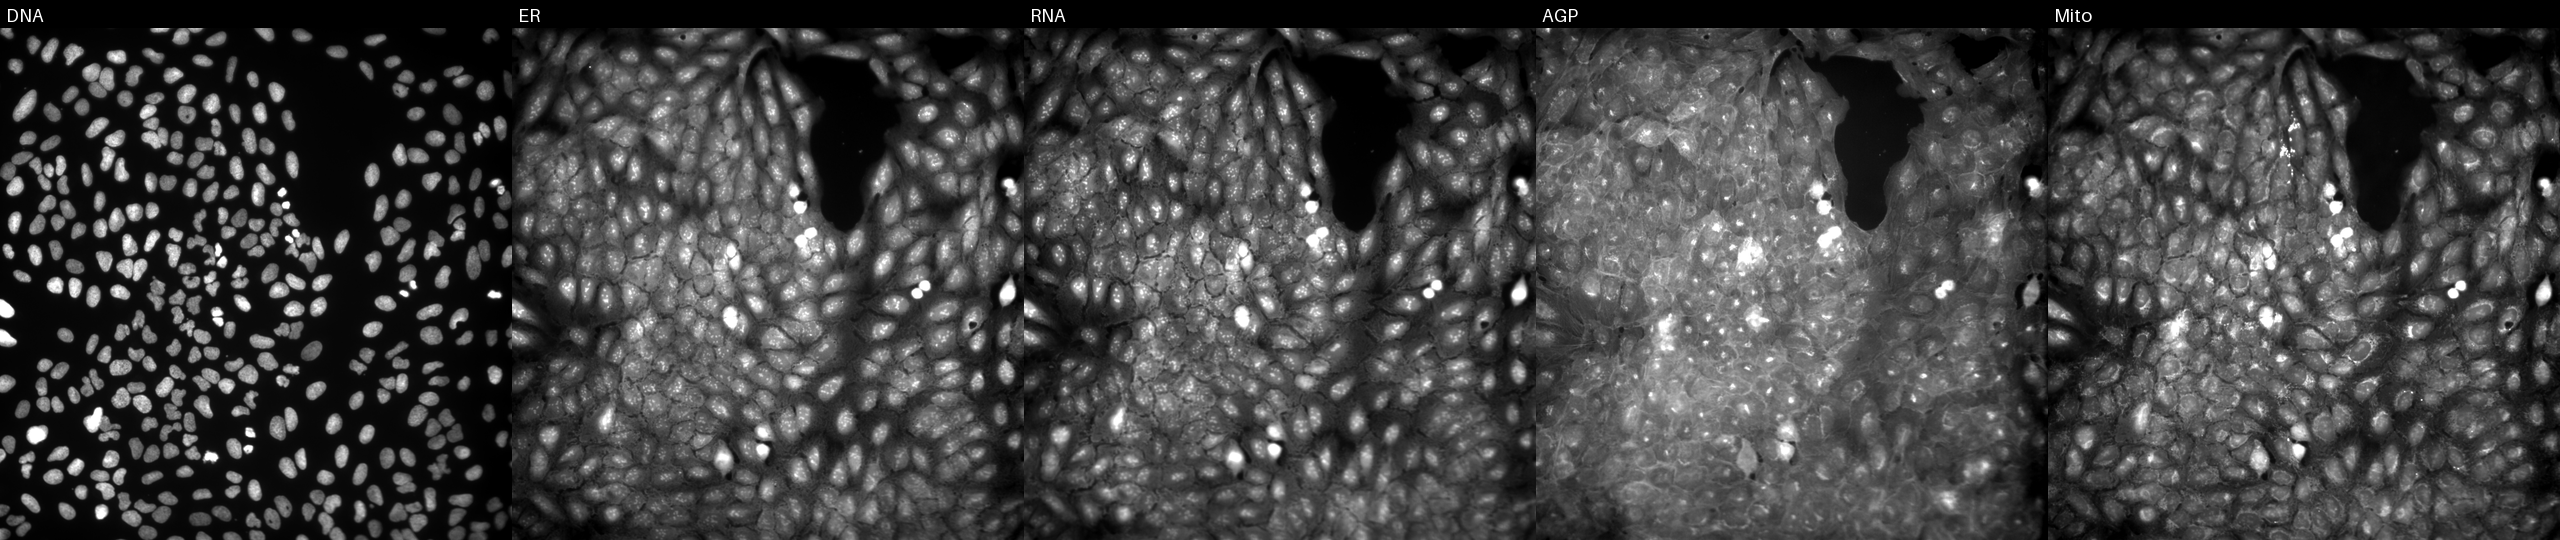
JUMP Cell Painting — COMPOUND plate. U2OS cells perturbed with a small-molecule compound (InChIKey IHCBKCRFXDQJTL-UHFFFAOYSA-N) (JUMP id JCP2022_035017). Panels show, left to right, DNA, ER, RNA, AGP, and Mito.